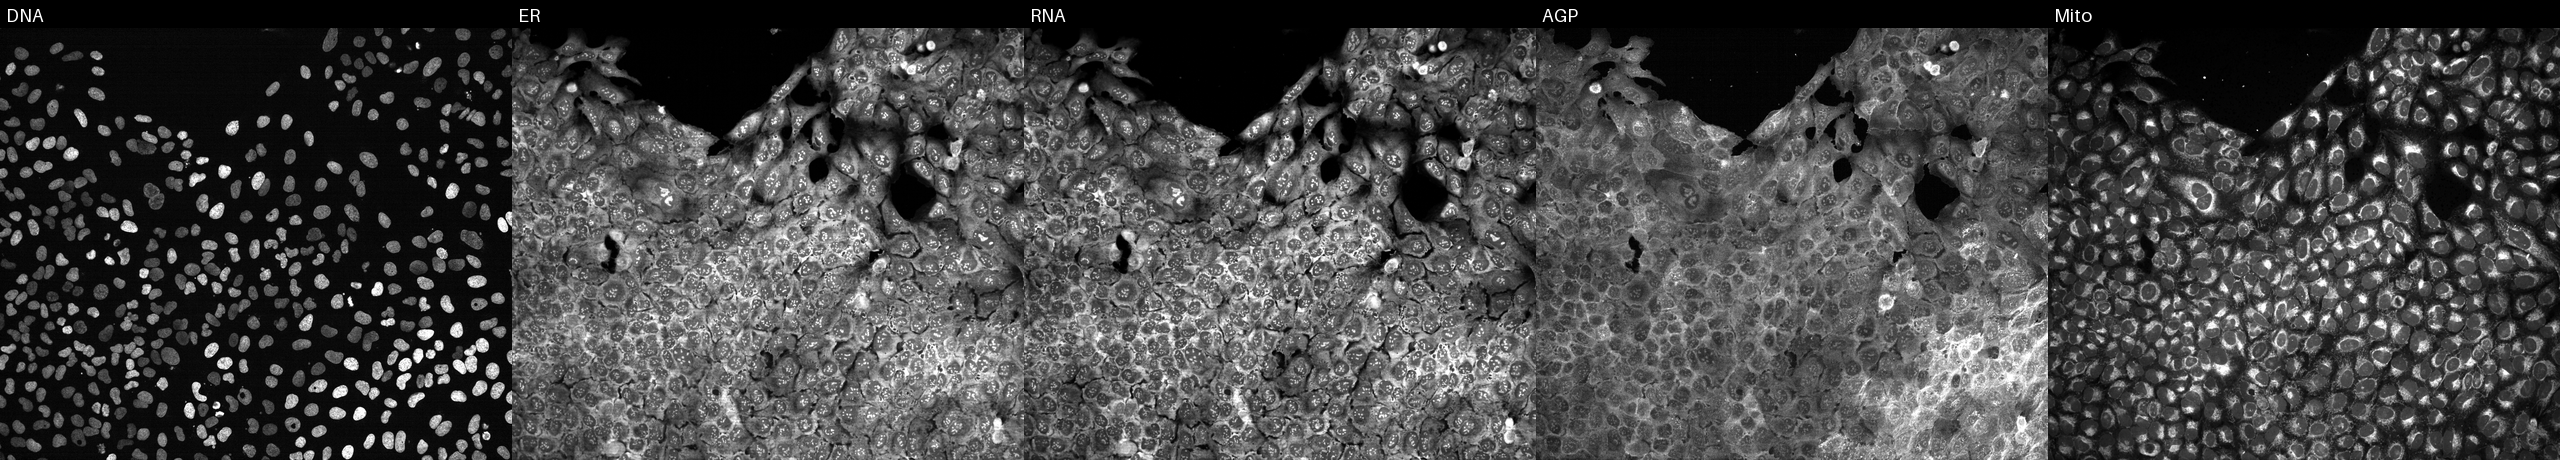
This image strip shows the five Cell Painting channels for a single field of U2OS cells following CRISPR knockout of DNM1 (JUMP id JCP2022_801876). The five panels, left to right, show Hoechst 33342, concanavalin A, SYTO 14, phalloidin and WGA, MitoTracker. Source 13, plate CP-CC9-R3-02, well E08.